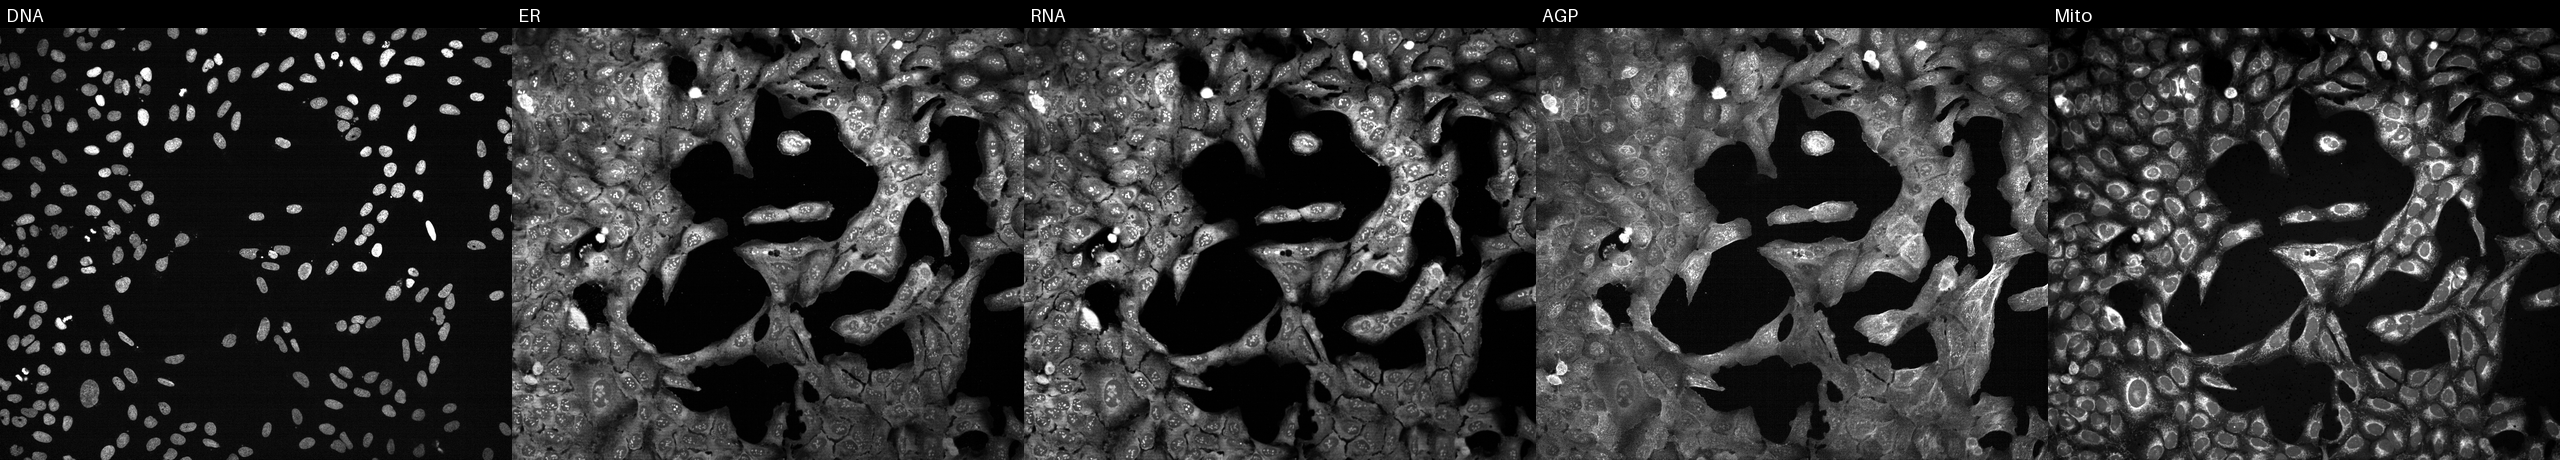
Five-channel Cell Painting image of U2OS cells with DDX52 knocked out by CRISPR (JUMP id JCP2022_801748). The five panels, left to right, show DNA (nuclei); ER (endoplasmic reticulum); RNA (nucleoli and cytoplasmic RNA); AGP (actin cytoskeleton, Golgi, and plasma membrane); Mito (mitochondria).